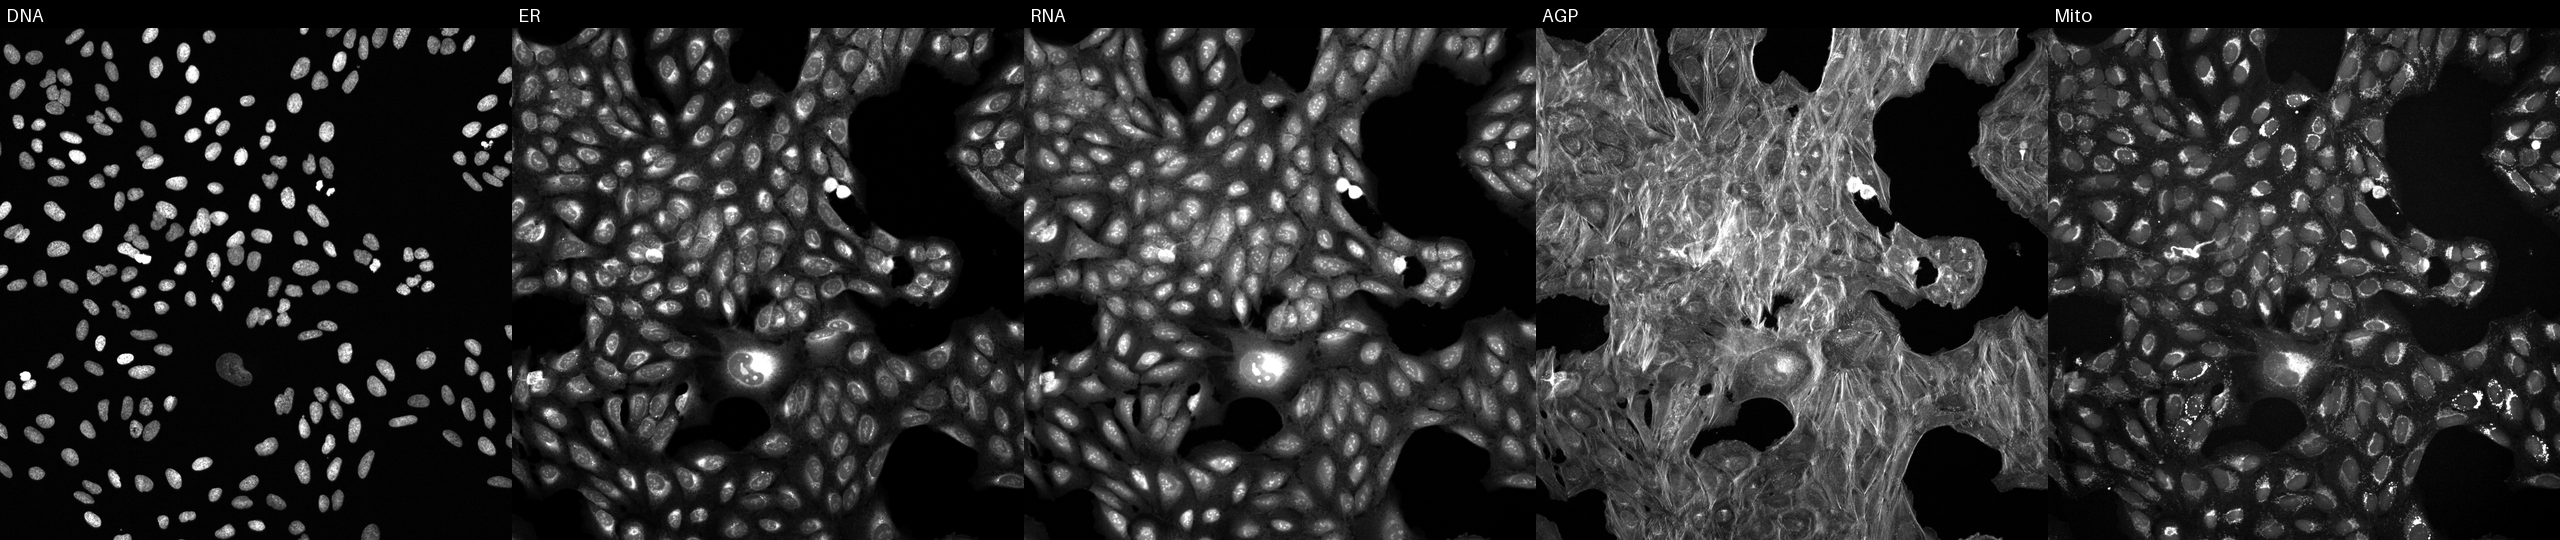
Five-channel Cell Painting image of U2OS cells exposed to a small-molecule compound (InChIKey IWLDMGHWHPYRNG-UHFFFAOYSA-N) [SMILES: O=C(CC(c1cccs1)n1cccc1)Nc1ccc(F)c(F)c1] (JUMP id JCP2022_037821). Panels show, left to right, Hoechst 33342, concanavalin A, SYTO 14, phalloidin and WGA, MitoTracker.